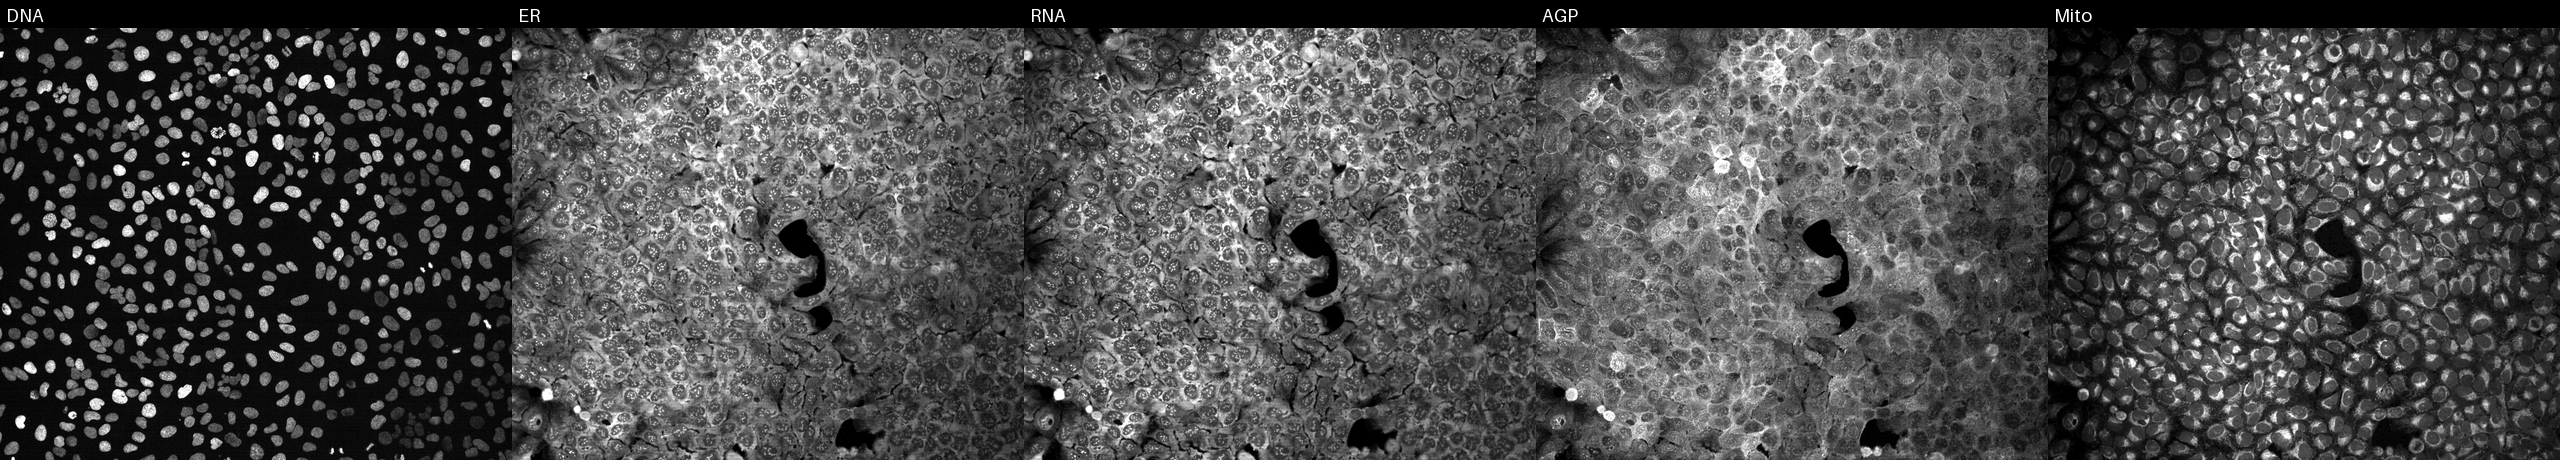
Five-channel Cell Painting image of U2OS cells with no CRISPR guide (negative control). The five panels, left to right, show DNA, ER, RNA, AGP, and Mito.